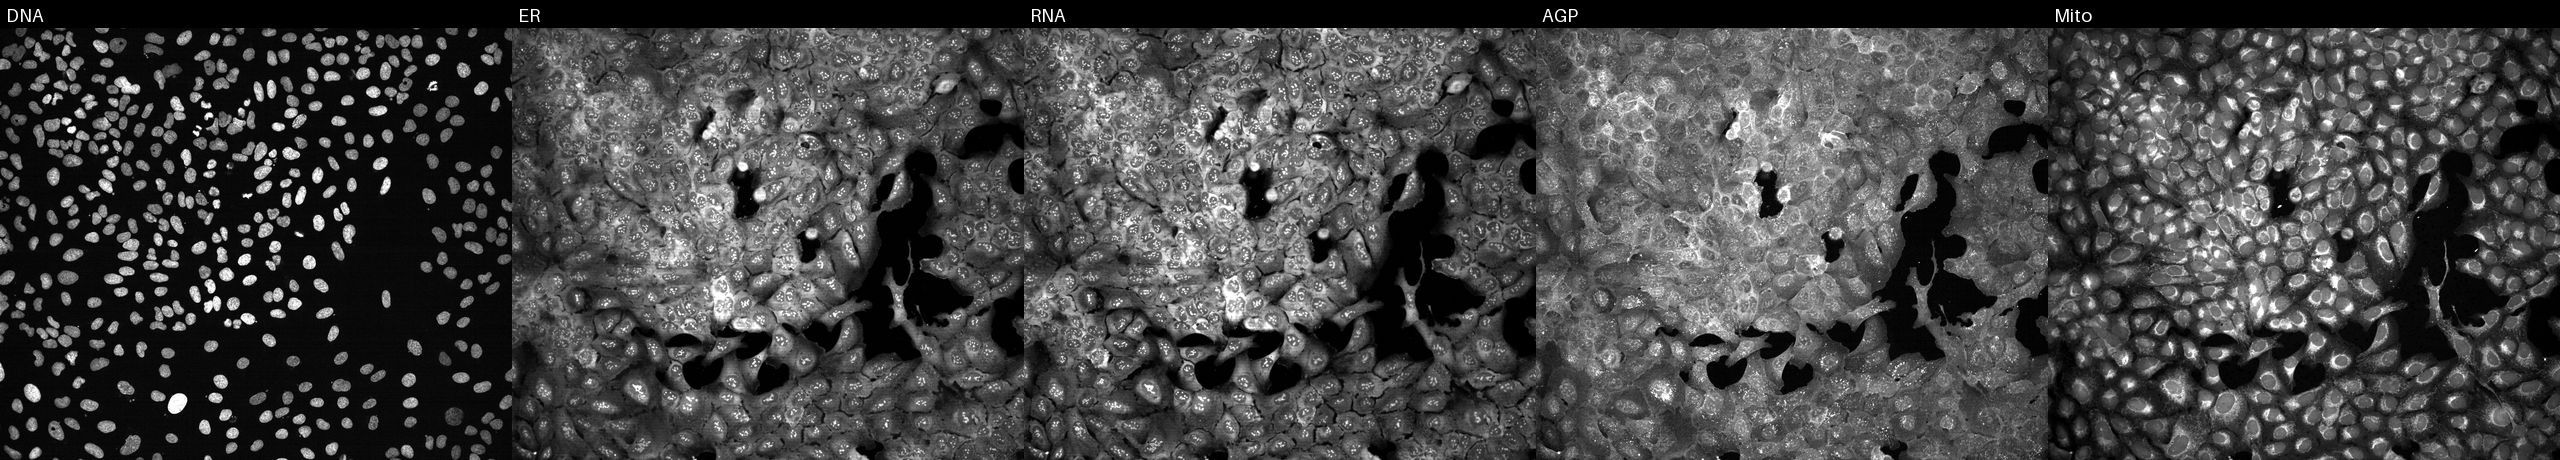
Five-channel Cell Painting image of U2OS cells CRISPR-edited to disrupt GNA14. Panels show, left to right, DNA (nuclei); ER (endoplasmic reticulum); RNA (nucleoli and cytoplasmic RNA); AGP (actin cytoskeleton, Golgi, and plasma membrane); Mito (mitochondria).